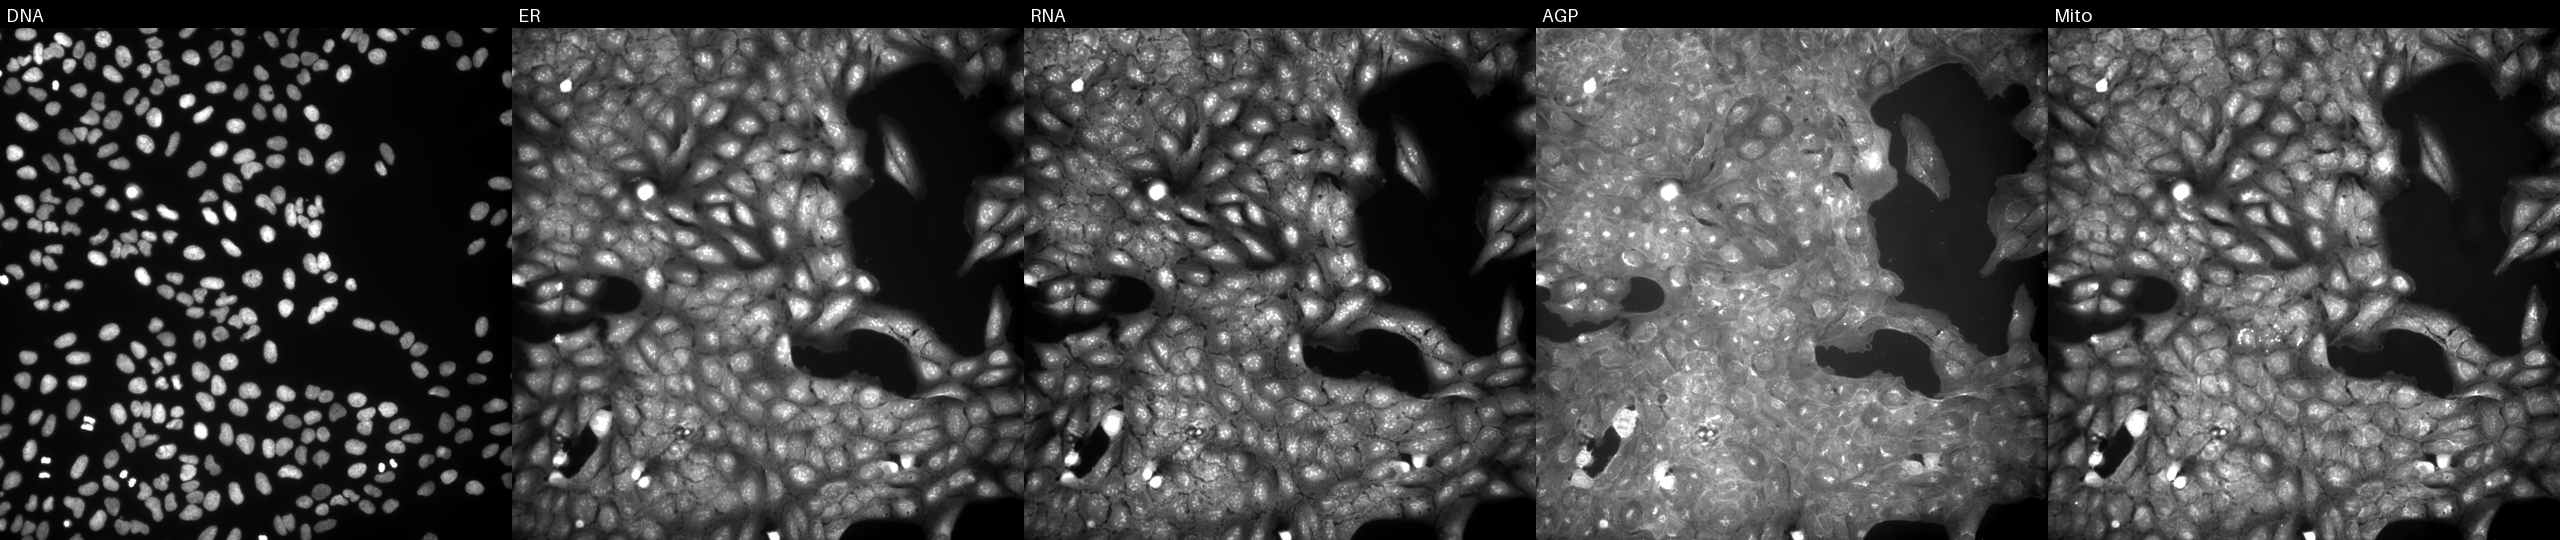
JUMP Cell Painting — COMPOUND plate. U2OS cells treated with a small-molecule compound (InChIKey JSQPGGPPWYPNJG-UHFFFAOYSA-N). From left to right: Hoechst 33342, concanavalin A, SYTO 14, phalloidin and WGA, MitoTracker.